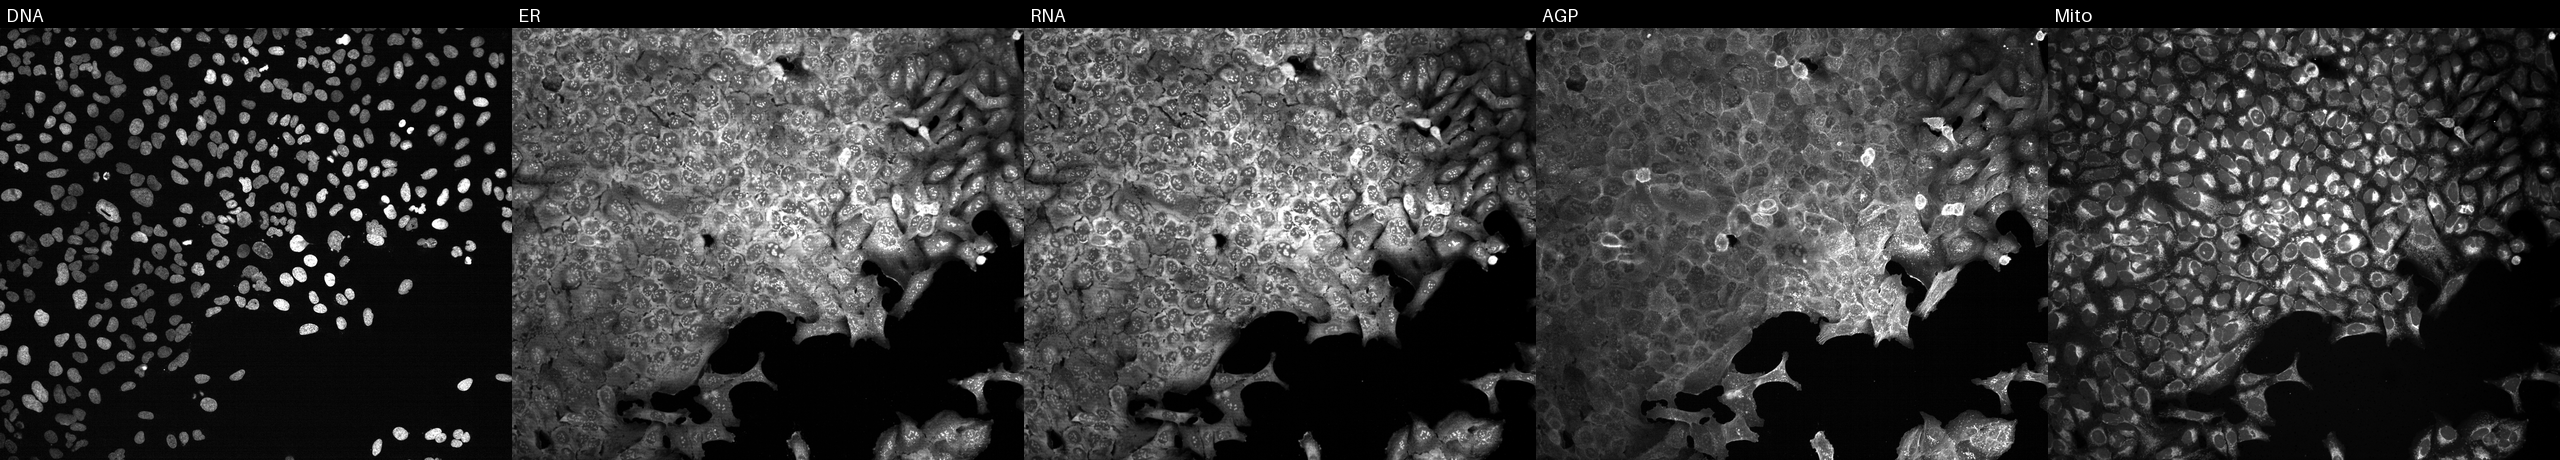
High-content fluorescence microscopy (Cell Painting). Cell line: U2OS. Perturbation: CRISPR-edited to disrupt CELA3A. From left to right: DNA (nuclei); ER (endoplasmic reticulum); RNA (nucleoli and cytoplasmic RNA); AGP (actin cytoskeleton, Golgi, and plasma membrane); Mito (mitochondria). Source 13, plate CP-CC9-R6-19, well O03.